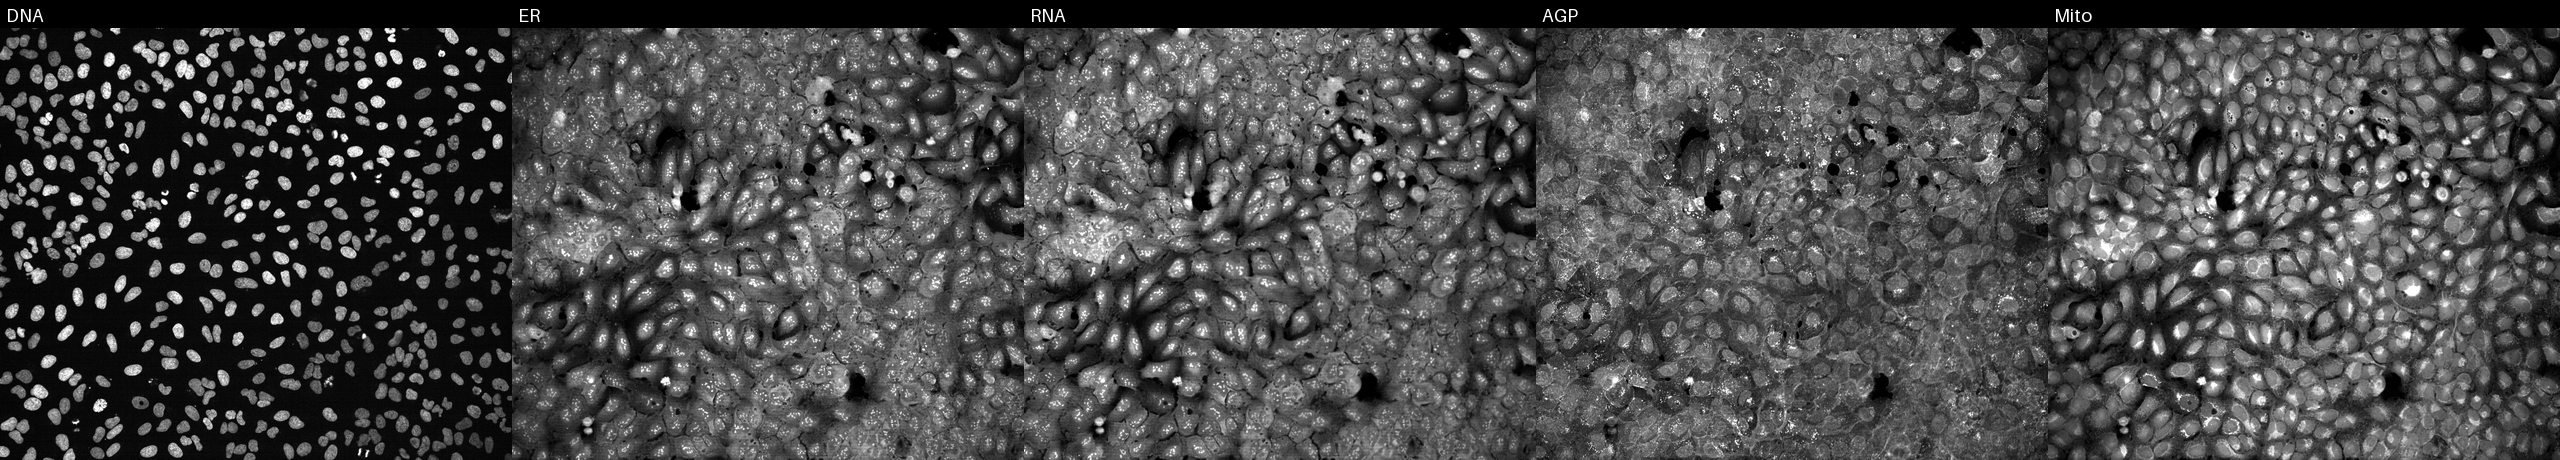
Five-channel Cell Painting image of U2OS cells with SMARCB1 knocked out by CRISPR. Panels show, left to right, Hoechst 33342, concanavalin A, SYTO 14, phalloidin and WGA, MitoTracker.